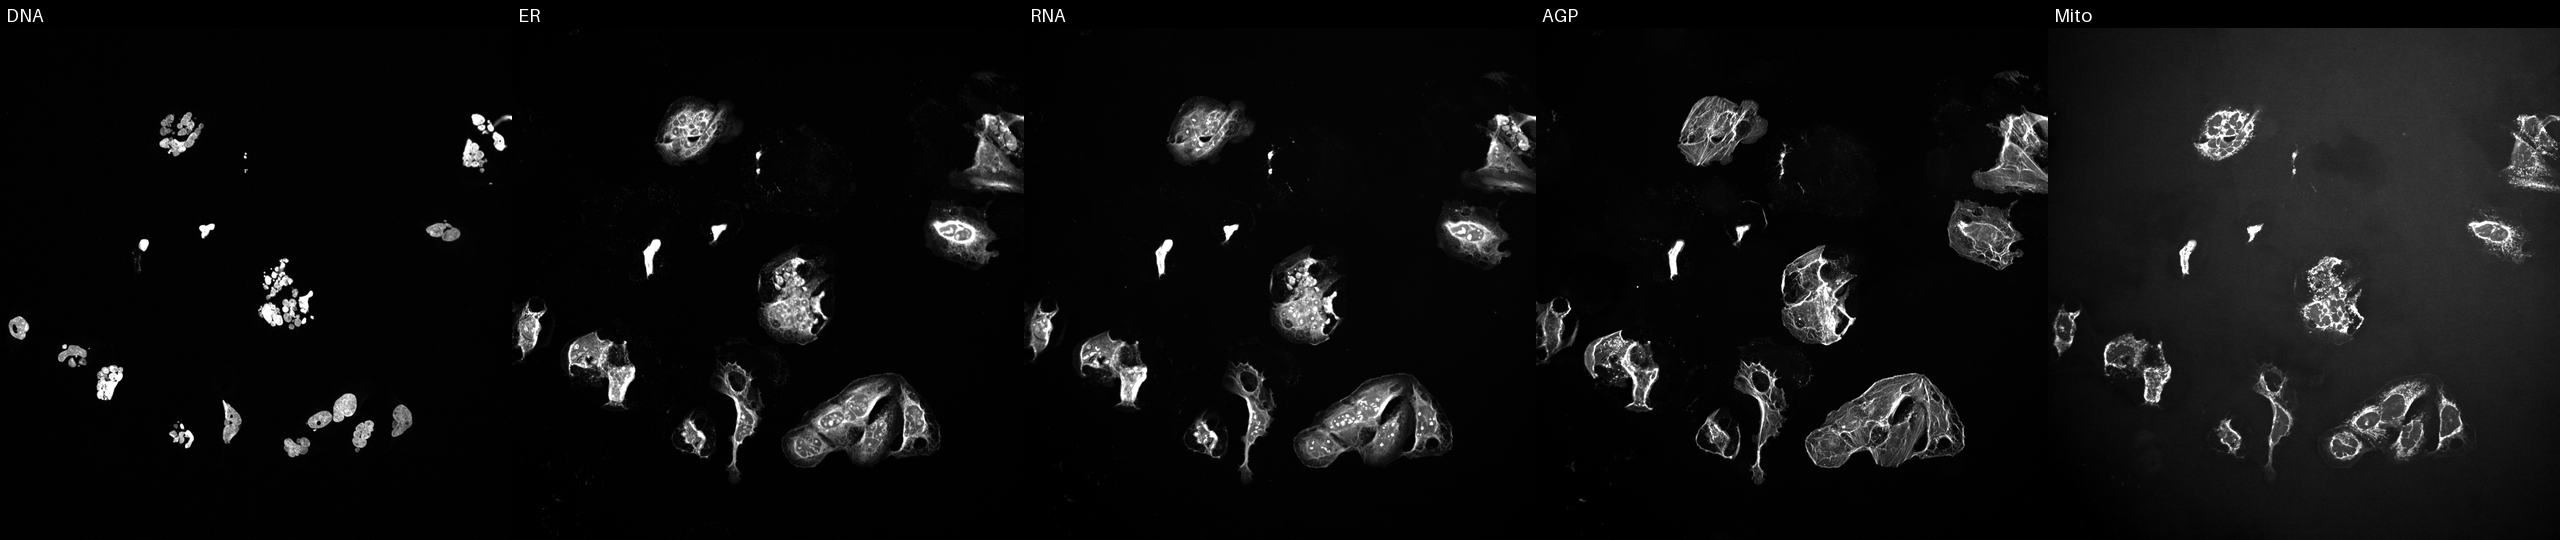
High-content fluorescence microscopy (Cell Painting). Cell line: U2OS. Perturbation: treated with a small-molecule compound (InChIKey QXRSDHAAWVKZLJ-UHFFFAOYSA-N) (JUMP id JCP2022_076573). Channels (left→right): DNA (nuclei); ER (endoplasmic reticulum); RNA (nucleoli and cytoplasmic RNA); AGP (actin cytoskeleton, Golgi, and plasma membrane); Mito (mitochondria).